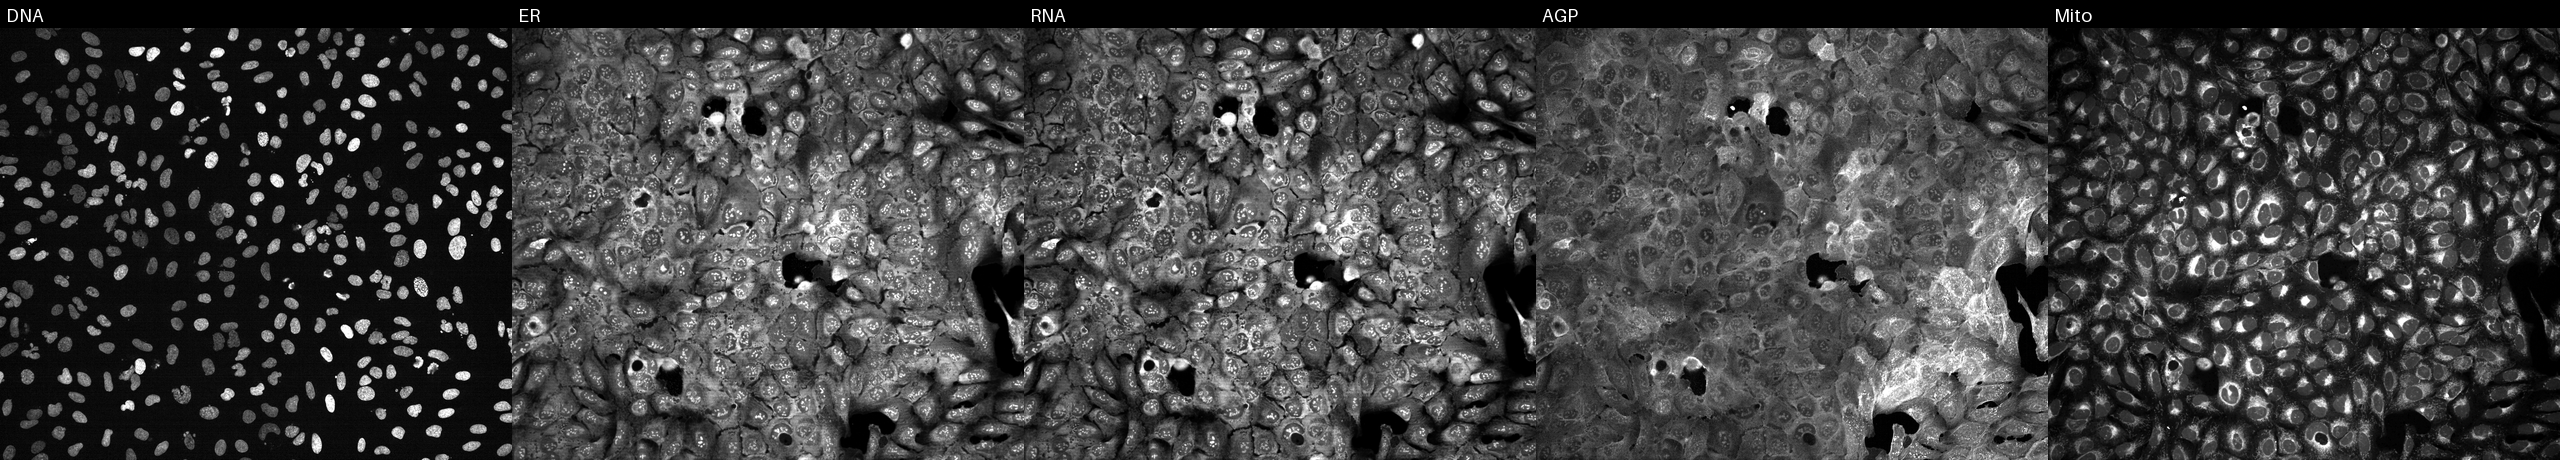
Five-channel Cell Painting image of U2OS cells CRISPR-edited to disrupt BLM (JUMP id JCP2022_800887). Panels show, left to right, Hoechst 33342, concanavalin A, SYTO 14, phalloidin and WGA, MitoTracker.